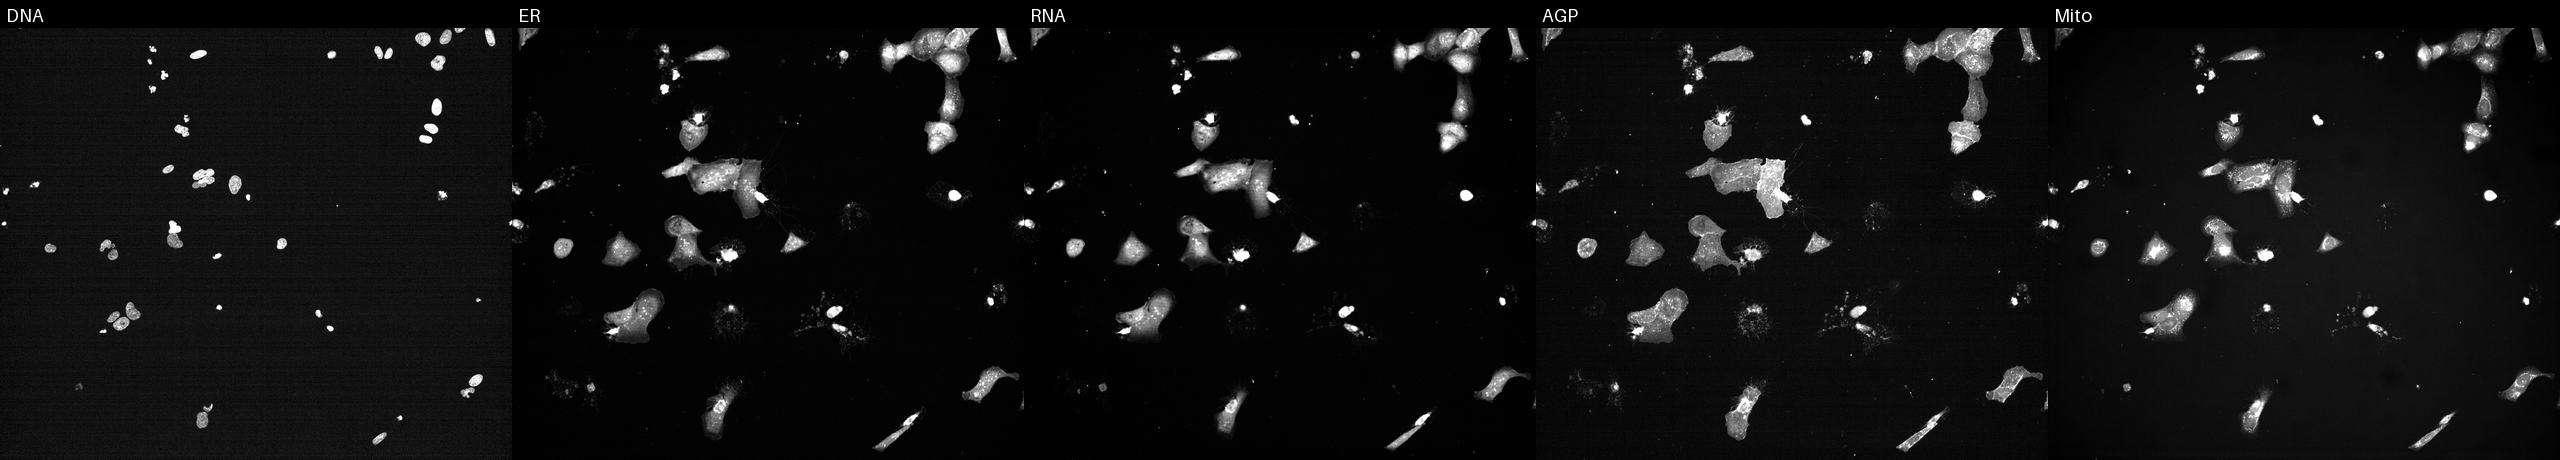
High-content fluorescence microscopy (Cell Painting). Cell line: U2OS. Perturbation: perturbed with a small-molecule compound [SMILES: Cc1nc(=Nc2[nH]nc3c2CN(C(=O)NC(CN(C)C)c2ccccc2)C3(C)C)c2sccc2[nH]1] (JUMP id JCP2022_004587). Panels show, left to right, Hoechst 33342, concanavalin A, SYTO 14, phalloidin and WGA, MitoTracker. Source 7, plate CP2-SC1-25, well M11.